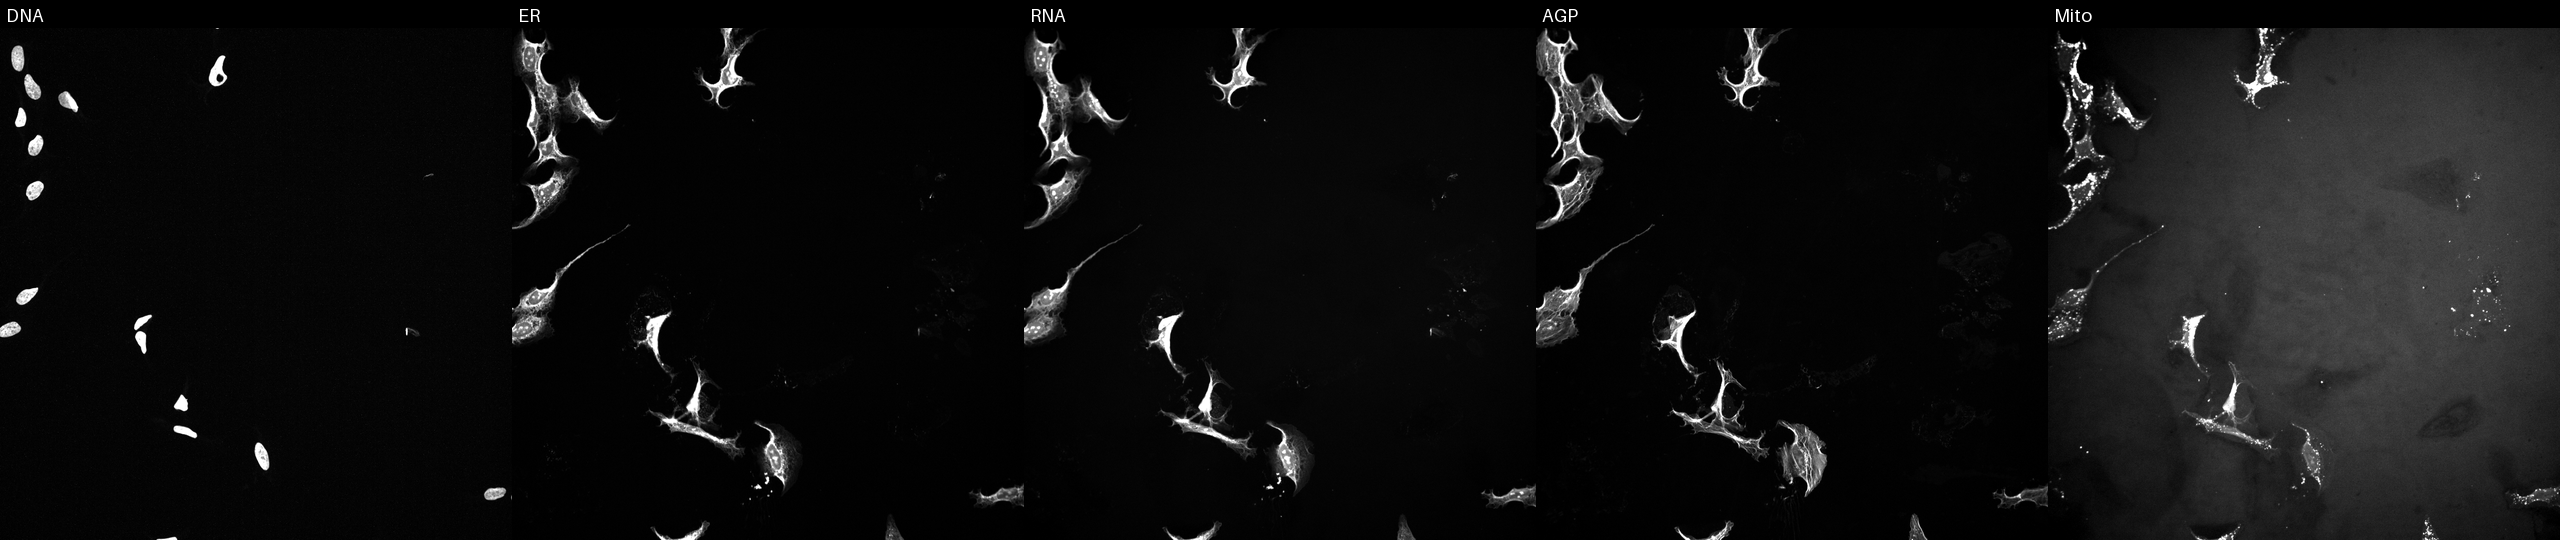
From left to right: Hoechst 33342, concanavalin A, SYTO 14, phalloidin and WGA, MitoTracker. U2OS osteosarcoma cells perturbed with a small-molecule compound (InChIKey QNRODODTMXCRKU-UHFFFAOYSA-N). Cell Painting assay, JUMP-CP dataset.